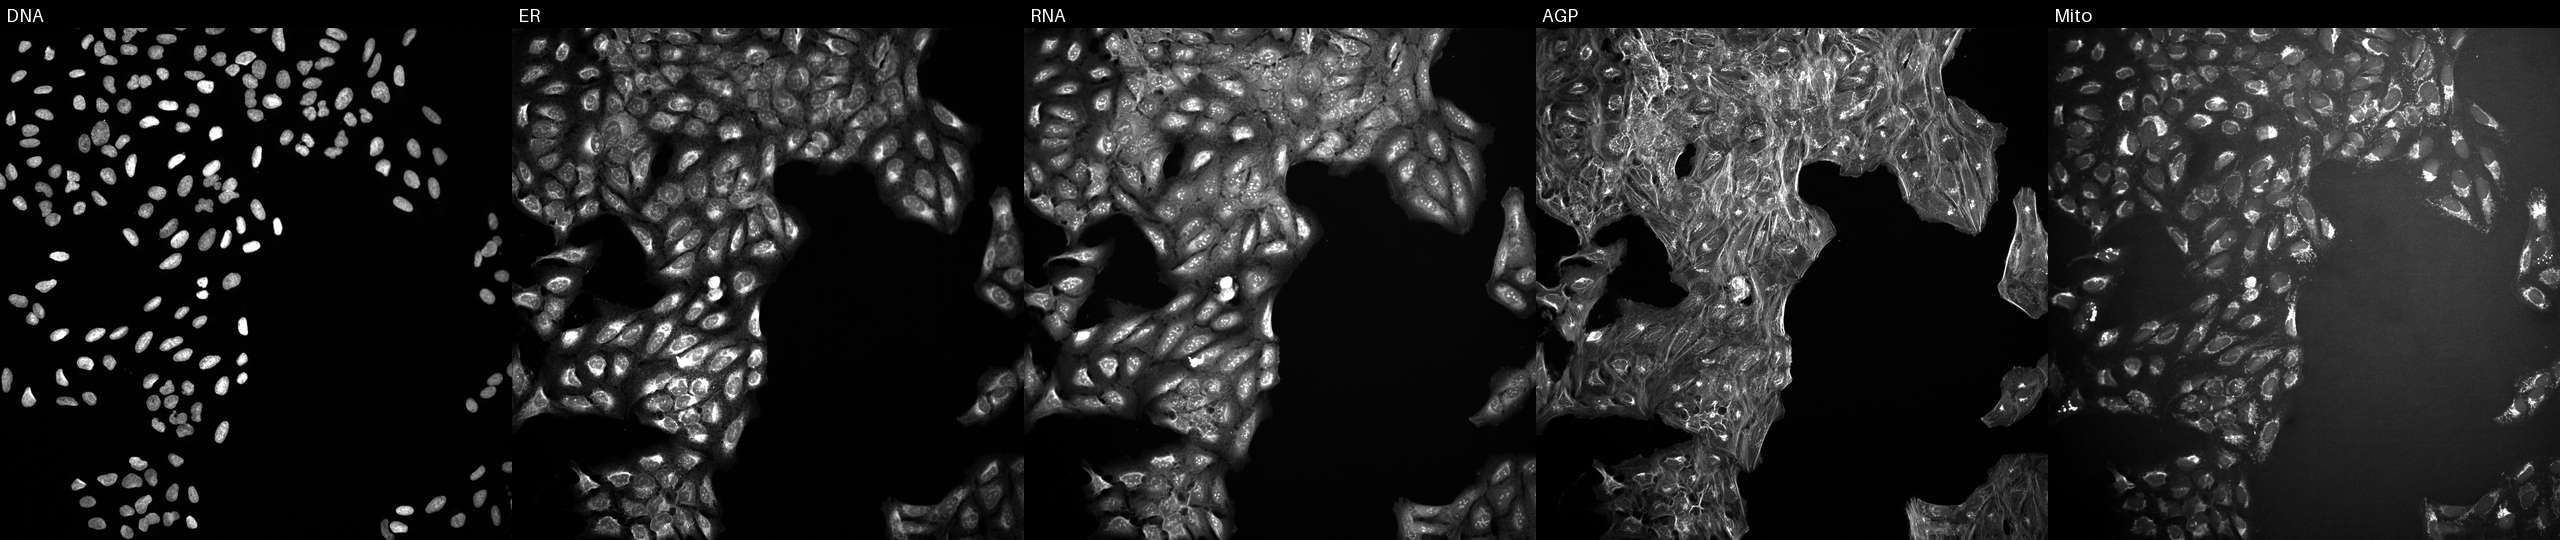
This image strip shows the five Cell Painting channels for a single field of U2OS cells treated with a small-molecule compound [SMILES: Cc1cccc(-c2nc(C(N)=O)c3[nH]c(=O)n(C(C)C)c3n2)c1]. From left to right: DNA, ER, RNA, AGP, and Mito.